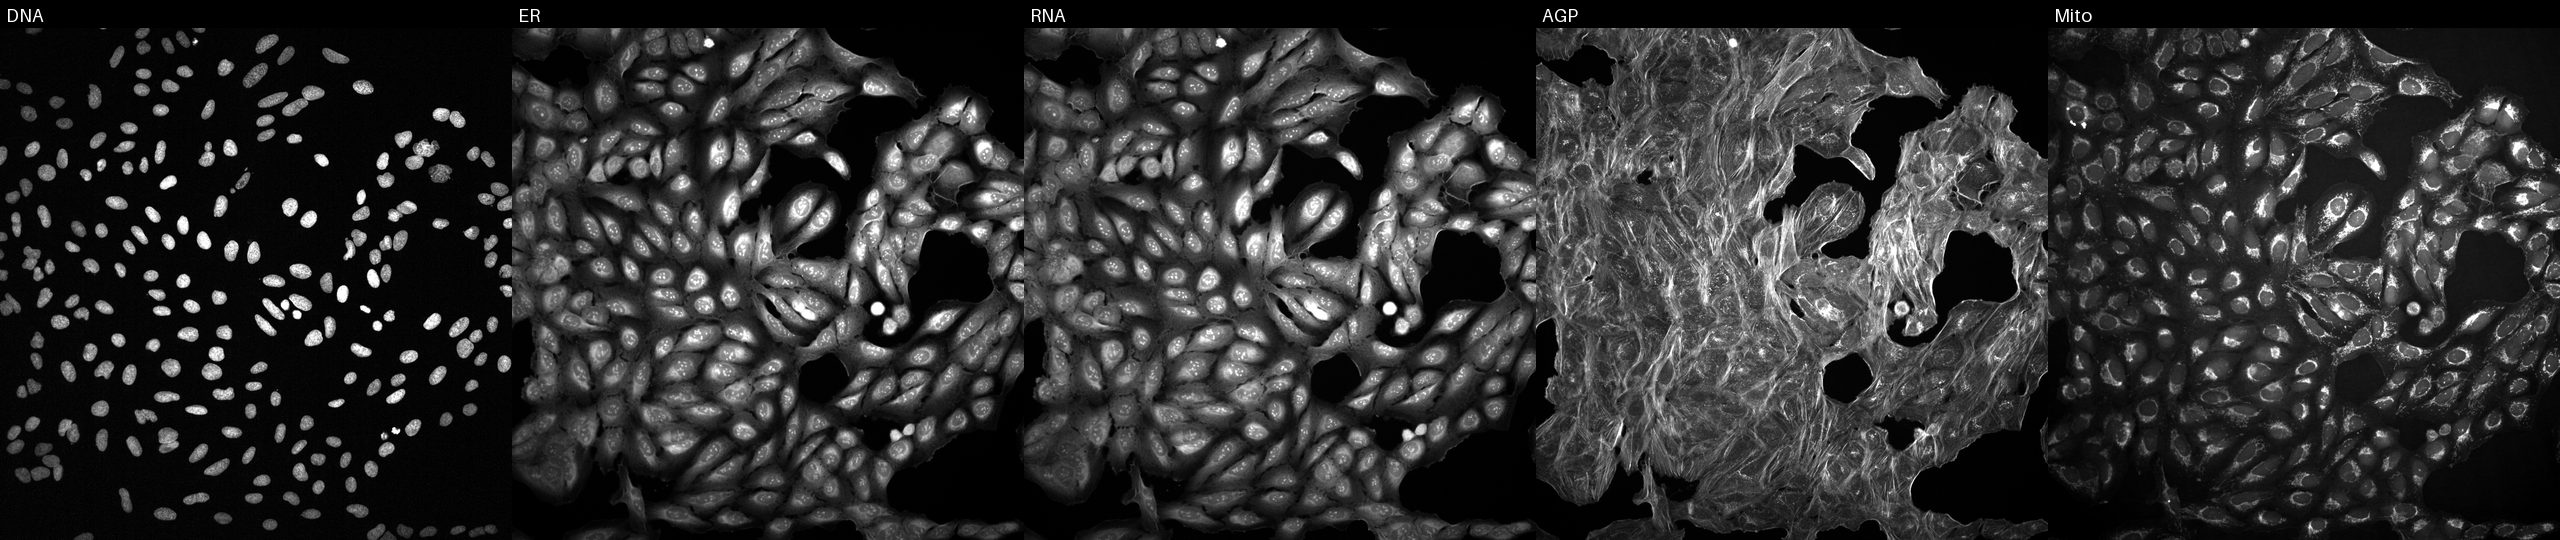
Panels show, left to right, DNA (nuclei); ER (endoplasmic reticulum); RNA (nucleoli and cytoplasmic RNA); AGP (actin cytoskeleton, Golgi, and plasma membrane); Mito (mitochondria). U2OS osteosarcoma cells exposed to a small-molecule compound (InChIKey HGPDGJOETIVTCY-UHFFFAOYSA-N) [SMILES: CNC(=O)c1cnc(-c2ccccc2)nc1CCNC(=O)CN(C)C] (JUMP id JCP2022_030062). Cell Painting assay, JUMP-CP dataset. Source 2, plate 1053601763, well M04.